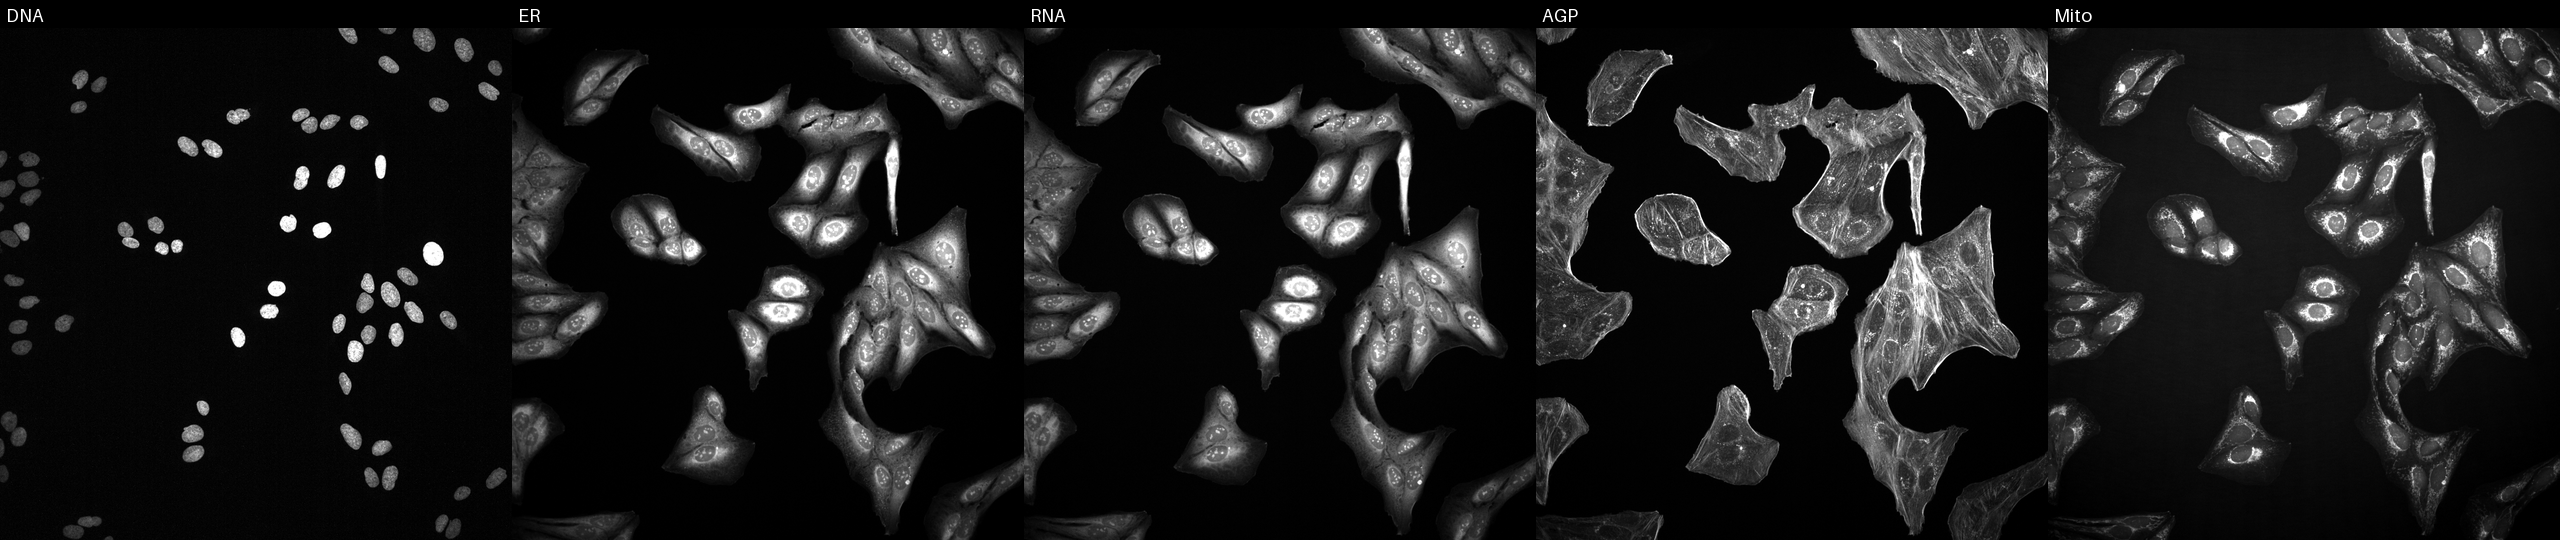
Five-channel Cell Painting image of U2OS cells perturbed with a small-molecule compound (JUMP id JCP2022_069668). From left to right: DNA, ER, RNA, AGP, and Mito. Source 2, plate 1053597936, well M04.